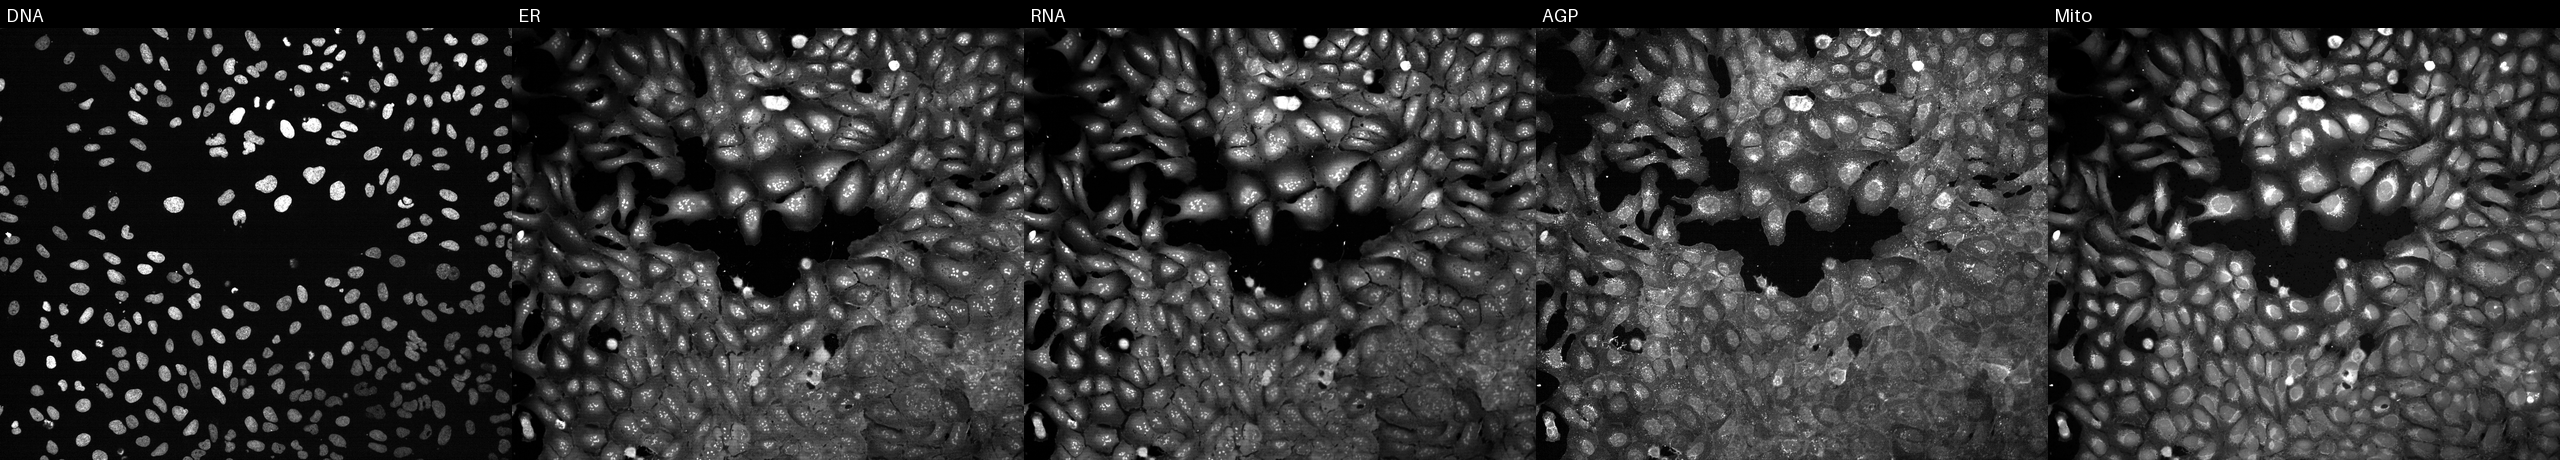
Five-channel Cell Painting image of U2OS cells following CRISPR knockout of ELMOD3 (JUMP id JCP2022_802098). From left to right: DNA, ER, RNA, AGP, and Mito. Source 13, plate CP-CC9-R1-02, well M16.